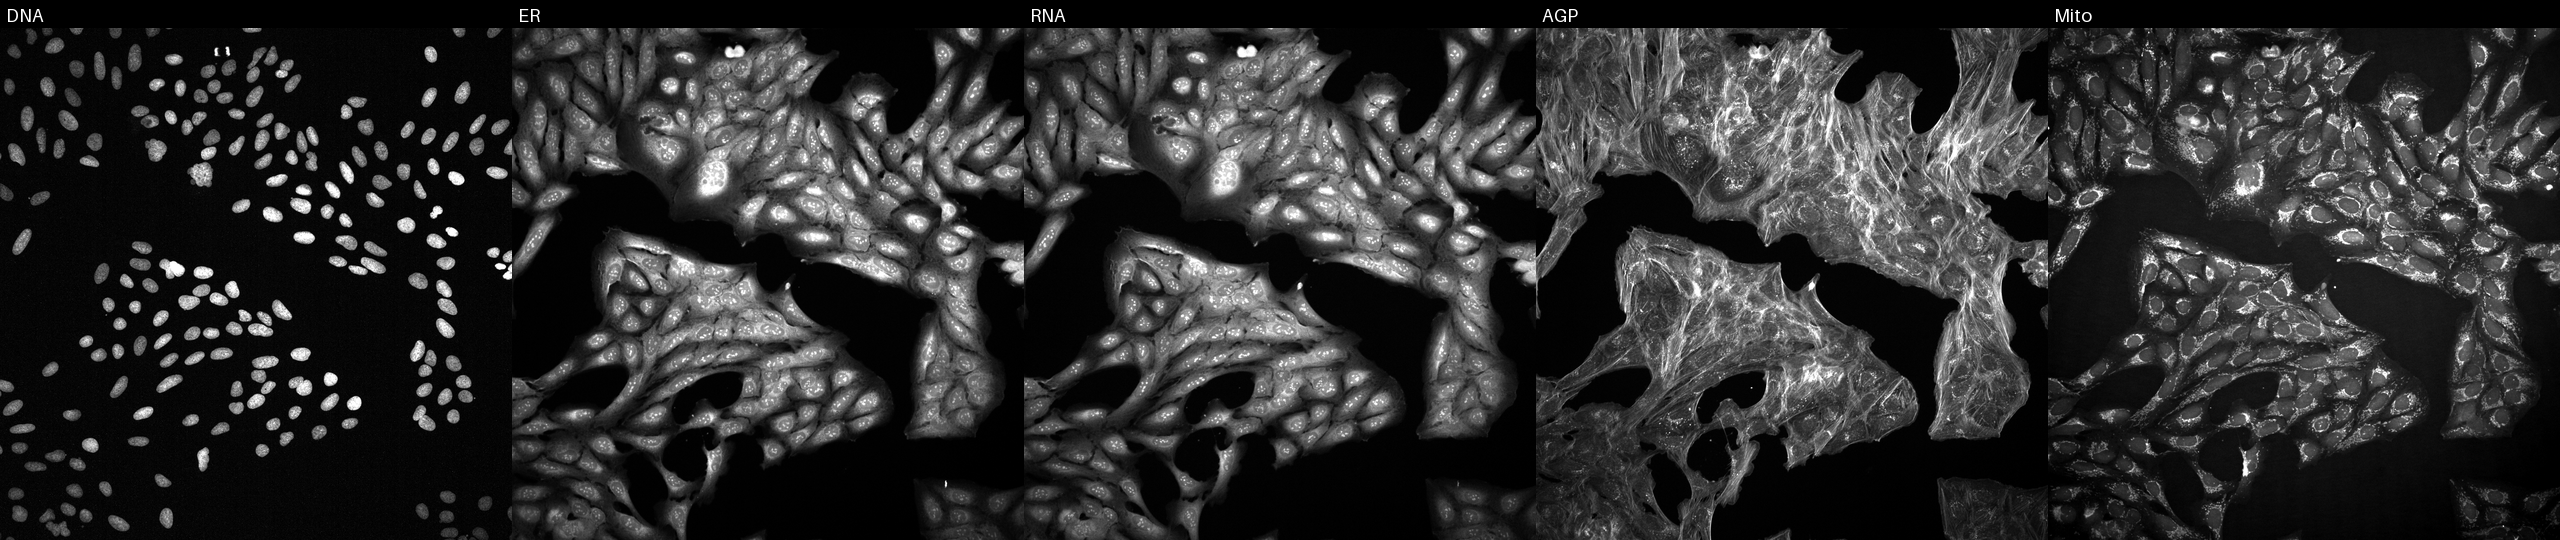
High-content fluorescence microscopy (Cell Painting). Cell line: U2OS. Perturbation: perturbed with a small-molecule compound [SMILES: c1cc(OCCN2CCCCC2)cc(-c2[nH]nc3ccc(-c4nc[nH]n4)cc23)c1] (JUMP id JCP2022_102936). Channels (left→right): DNA (nuclei); ER (endoplasmic reticulum); RNA (nucleoli and cytoplasmic RNA); AGP (actin cytoskeleton, Golgi, and plasma membrane); Mito (mitochondria).